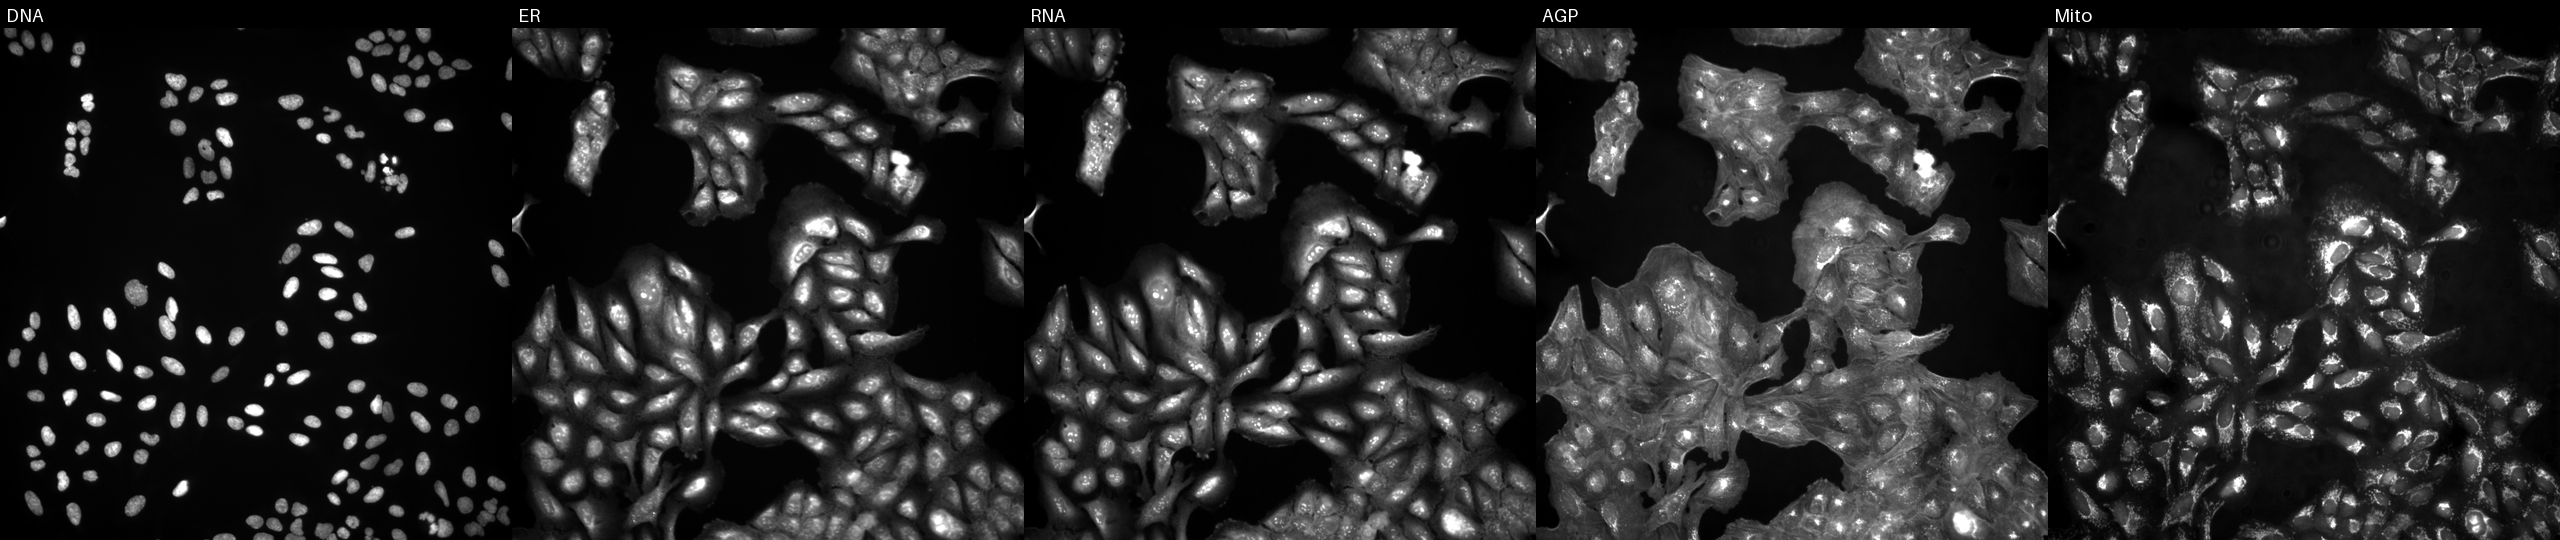
U2OS cells, Cell Painting assay, in an empty control well (no perturbation) (JUMP id JCP2022_999999). Panels show, left to right, Hoechst 33342, concanavalin A, SYTO 14, phalloidin and WGA, MitoTracker. Each panel is percentile-stretched 16-bit fluorescence.